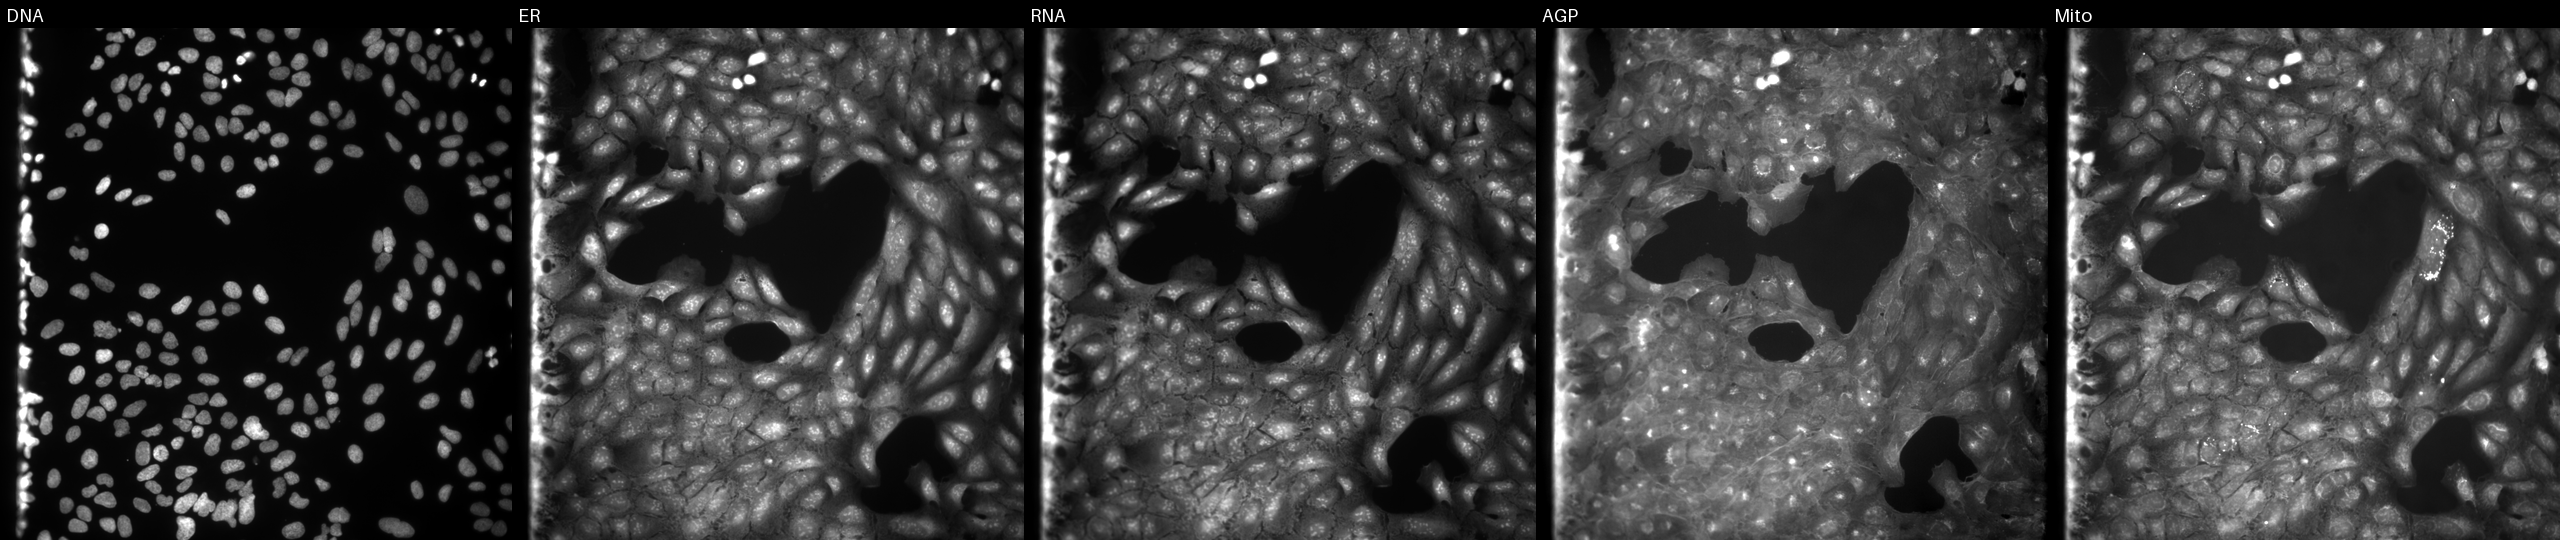
Five-channel Cell Painting image of U2OS cells perturbed with a small-molecule compound [SMILES: Brc1cccc(-c2nnc(-c3ccccc3)o2)c1] (JUMP id JCP2022_004346). Panels show, left to right, DNA (nuclei); ER (endoplasmic reticulum); RNA (nucleoli and cytoplasmic RNA); AGP (actin cytoskeleton, Golgi, and plasma membrane); Mito (mitochondria).